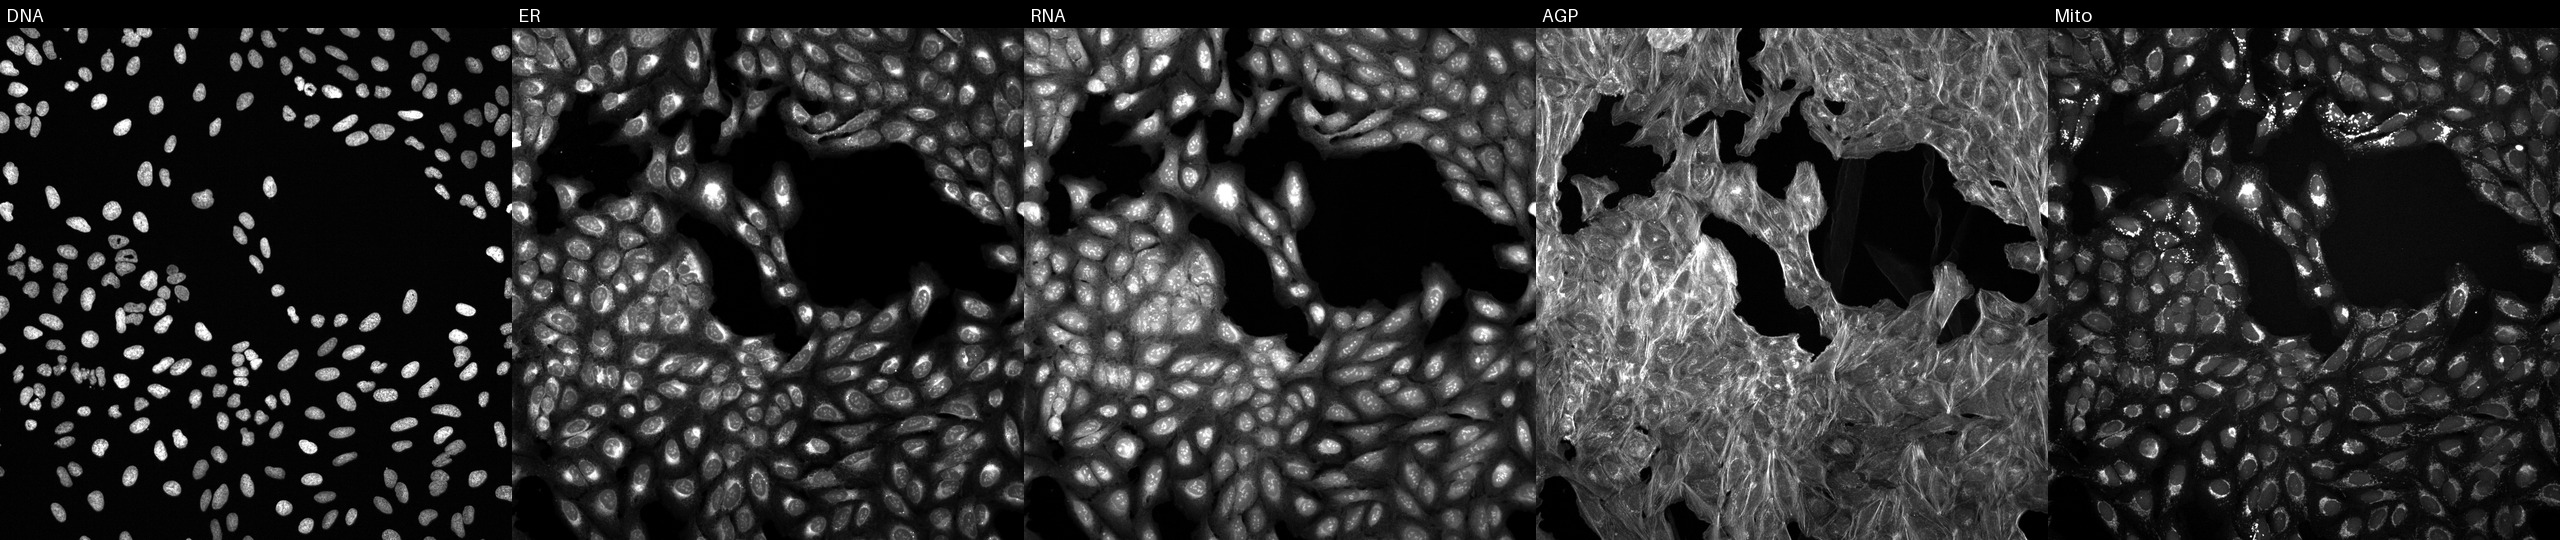
High-content fluorescence microscopy (Cell Painting). Cell line: U2OS. Perturbation: exposed to a small-molecule compound (InChIKey XGEJBBRMCDNWLP-UHFFFAOYSA-N). Panels show, left to right, Hoechst 33342, concanavalin A, SYTO 14, phalloidin and WGA, MitoTracker. Source 6, plate 110000293082, well H17.